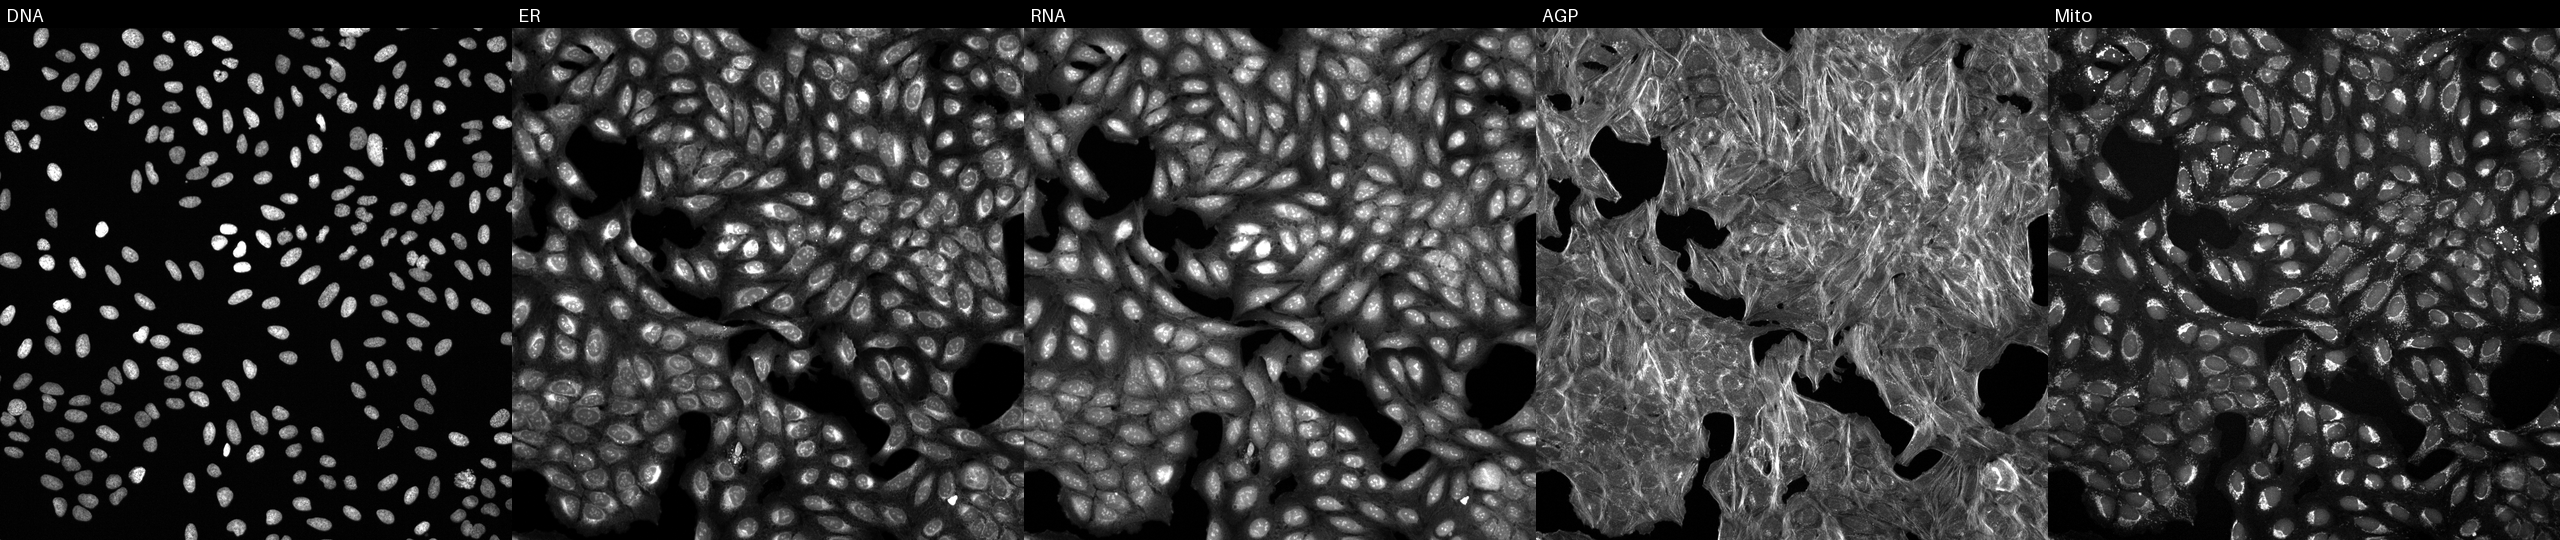
This image strip shows the five Cell Painting channels for a single field of U2OS cells treated with a small-molecule compound (JUMP id JCP2022_096267). Channels (left→right): Hoechst 33342, concanavalin A, SYTO 14, phalloidin and WGA, MitoTracker.